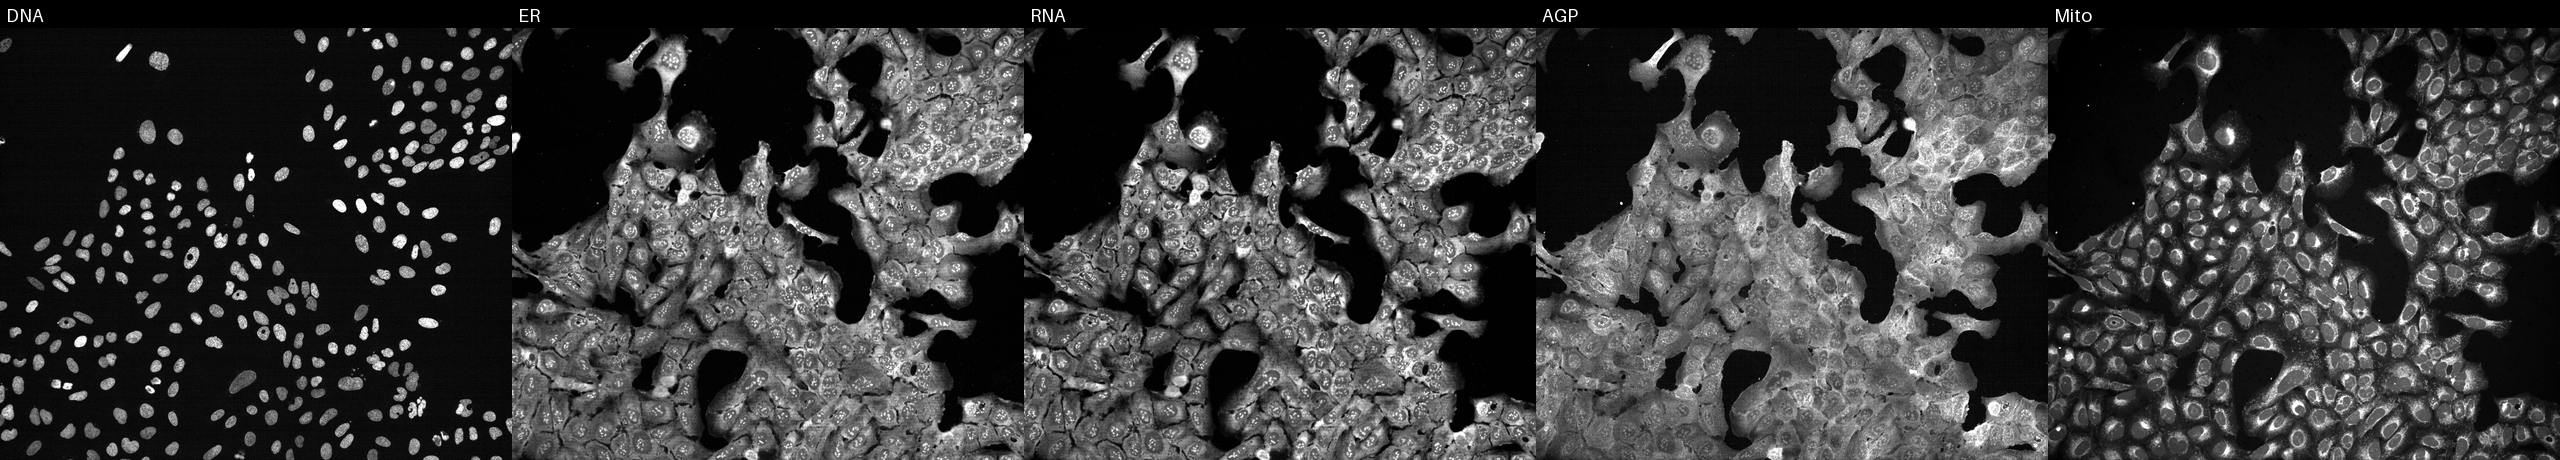
Five-channel Cell Painting image of U2OS cells CRISPR-edited to disrupt TIAM2. From left to right: DNA, ER, RNA, AGP, and Mito. Source 13, plate CP-CC9-R2-02, well J05.